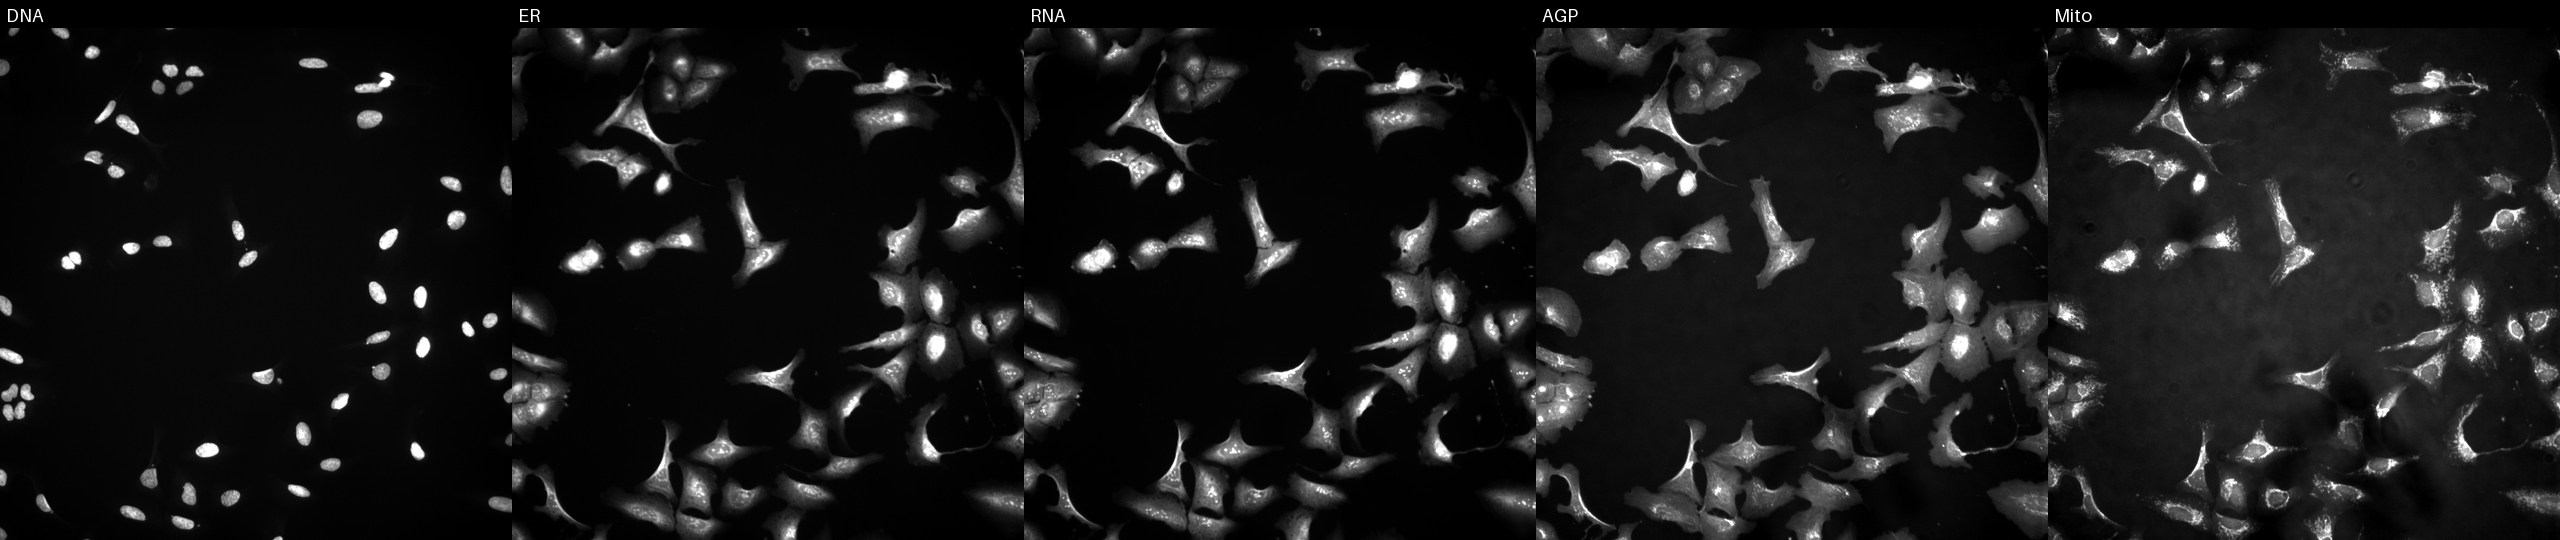
U2OS cells, Cell Painting assay, transduced with an ORF construct for SYTL4 (JUMP id JCP2022_908743). Panels show, left to right, Hoechst 33342, concanavalin A, SYTO 14, phalloidin and WGA, MitoTracker. Each panel is percentile-stretched 16-bit fluorescence.